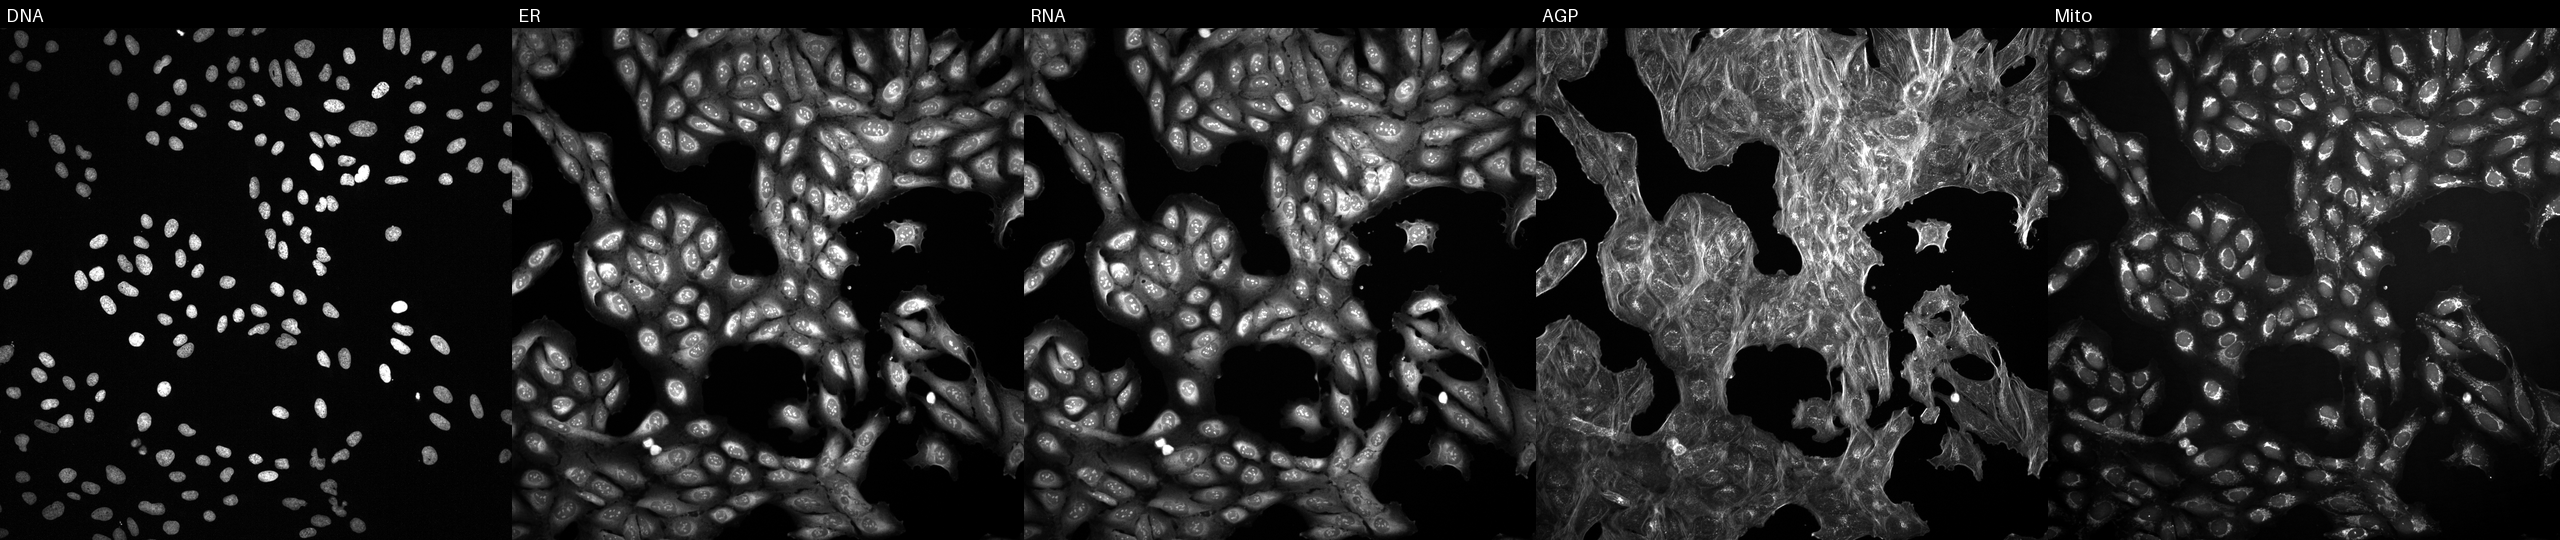
Channels (left→right): Hoechst 33342, concanavalin A, SYTO 14, phalloidin and WGA, MitoTracker. U2OS osteosarcoma cells exposed to a small-molecule compound (InChIKey MFDFERRIHVXMIY-UHFFFAOYSA-N) (JUMP id JCP2022_053734). Cell Painting assay, JUMP-CP dataset.